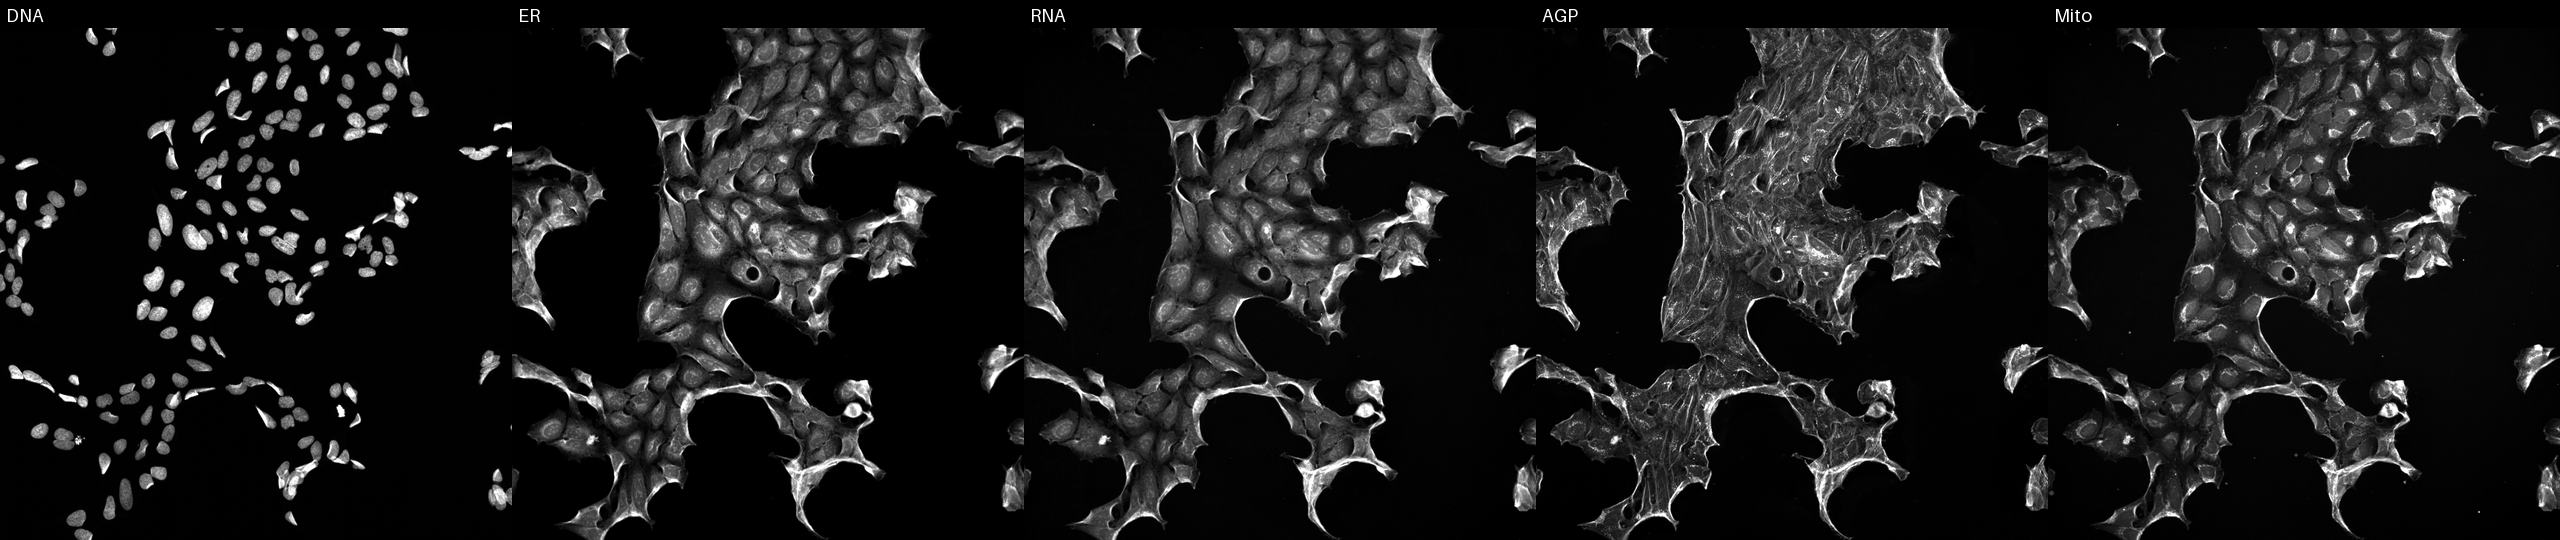
Five-channel Cell Painting image of U2OS cells perturbed with a small-molecule compound [SMILES: COc1ccc(N(C(=O)Oc2c(C)cccc2C)c2cc[nH]c(=Nc3ccc(N4CCN(C)CC4)cc3)n2)c(OC)c1]. The five panels, left to right, show Hoechst 33342, concanavalin A, SYTO 14, phalloidin and WGA, MitoTracker.